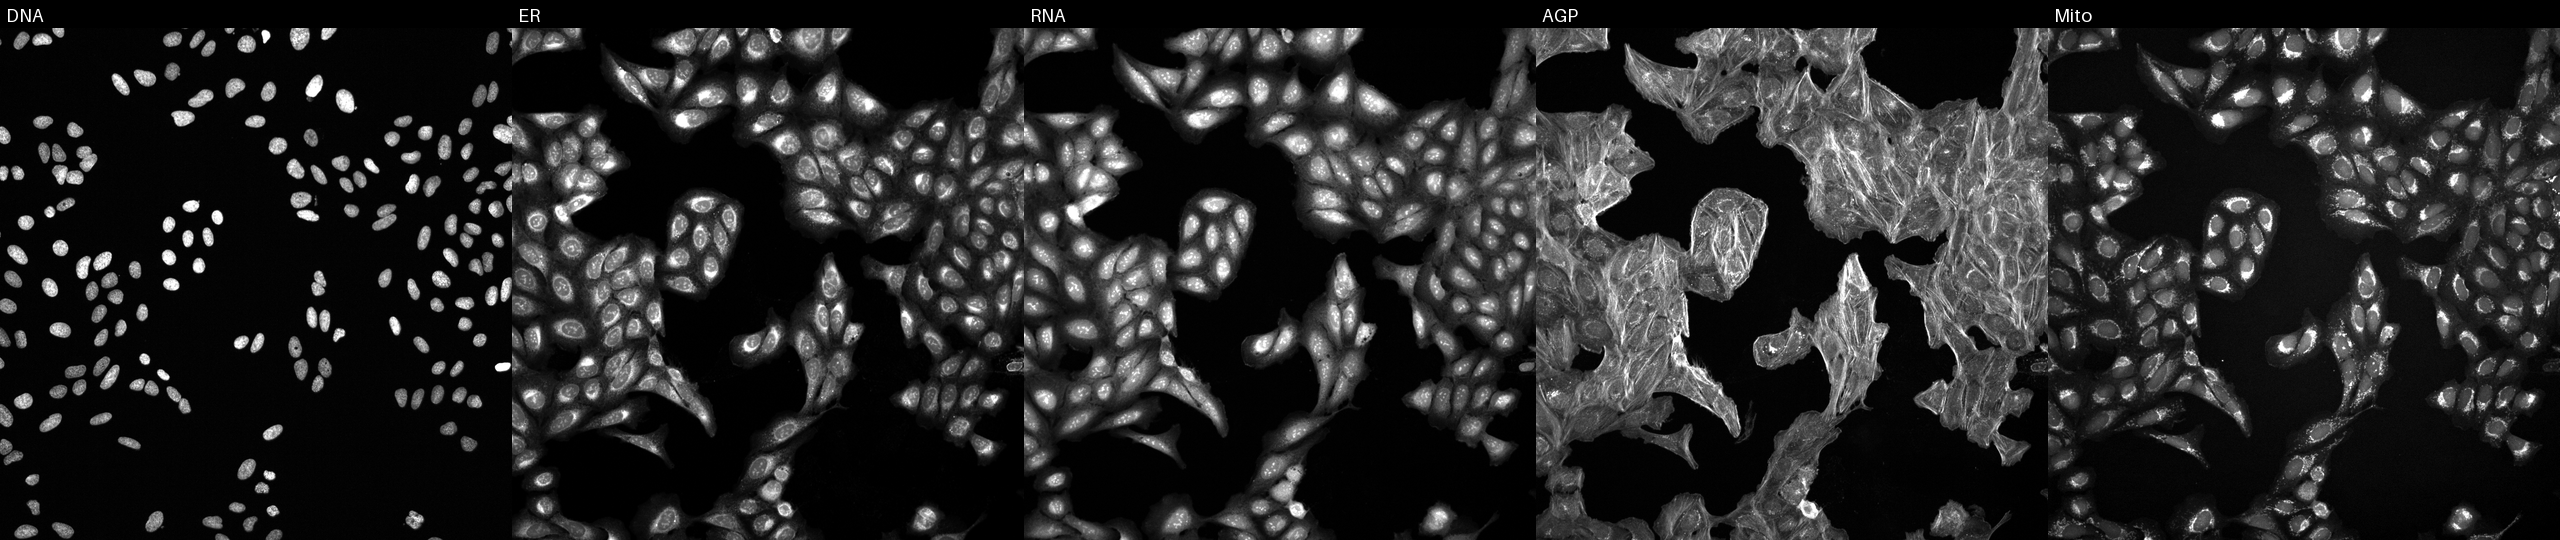
U2OS cells, Cell Painting assay, exposed to a small-molecule compound (InChIKey WNRWVJVABXDVIU-UHFFFAOYSA-N). Panels show, left to right, Hoechst 33342, concanavalin A, SYTO 14, phalloidin and WGA, MitoTracker. Each panel is percentile-stretched 16-bit fluorescence.